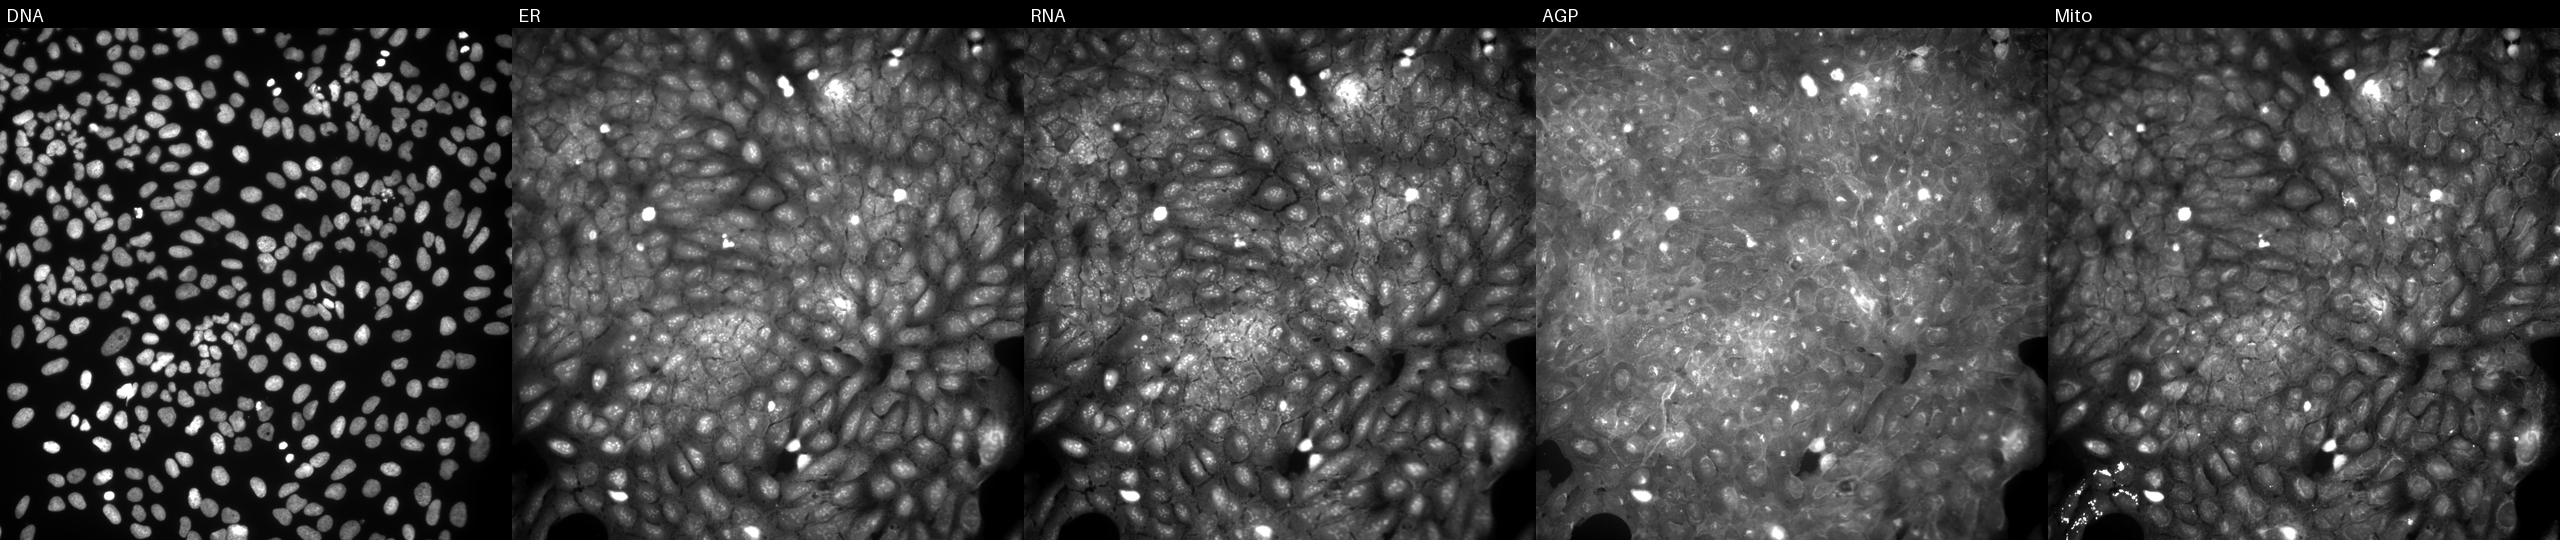
From left to right: DNA, ER, RNA, AGP, and Mito. U2OS osteosarcoma cells perturbed with a small-molecule compound (InChIKey DXKKUXFWUDGNFQ-UHFFFAOYSA-N) [SMILES: C=c1[nH]n(-c2ccccc2)c(=O)c1=Cc1cc(C)n(-c2cccnc2)c1C]. Cell Painting assay, JUMP-CP dataset.